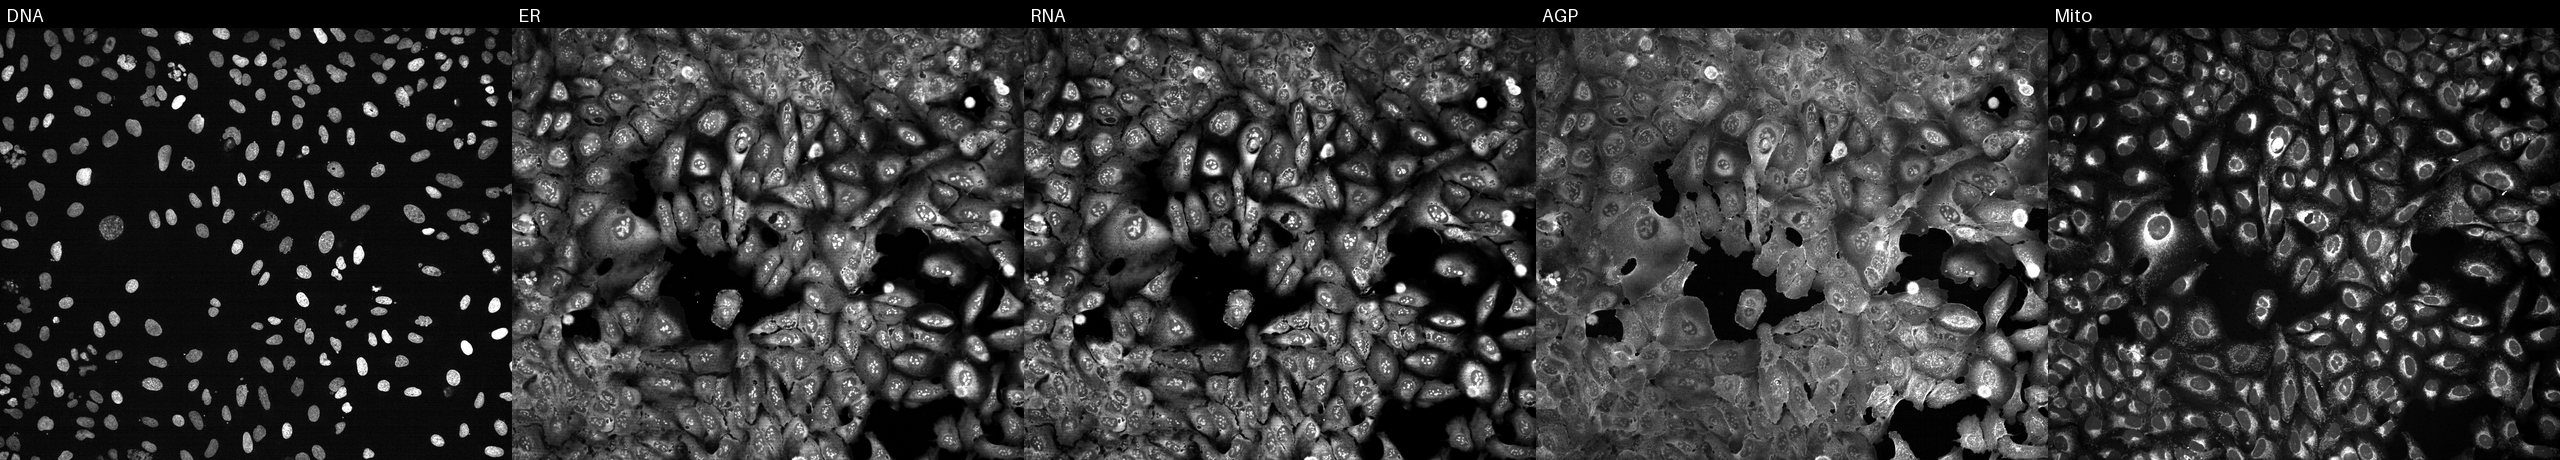
High-content fluorescence microscopy (Cell Painting). Cell line: U2OS. Perturbation: following CRISPR knockout of ANK2. Channels (left→right): Hoechst 33342, concanavalin A, SYTO 14, phalloidin and WGA, MitoTracker.